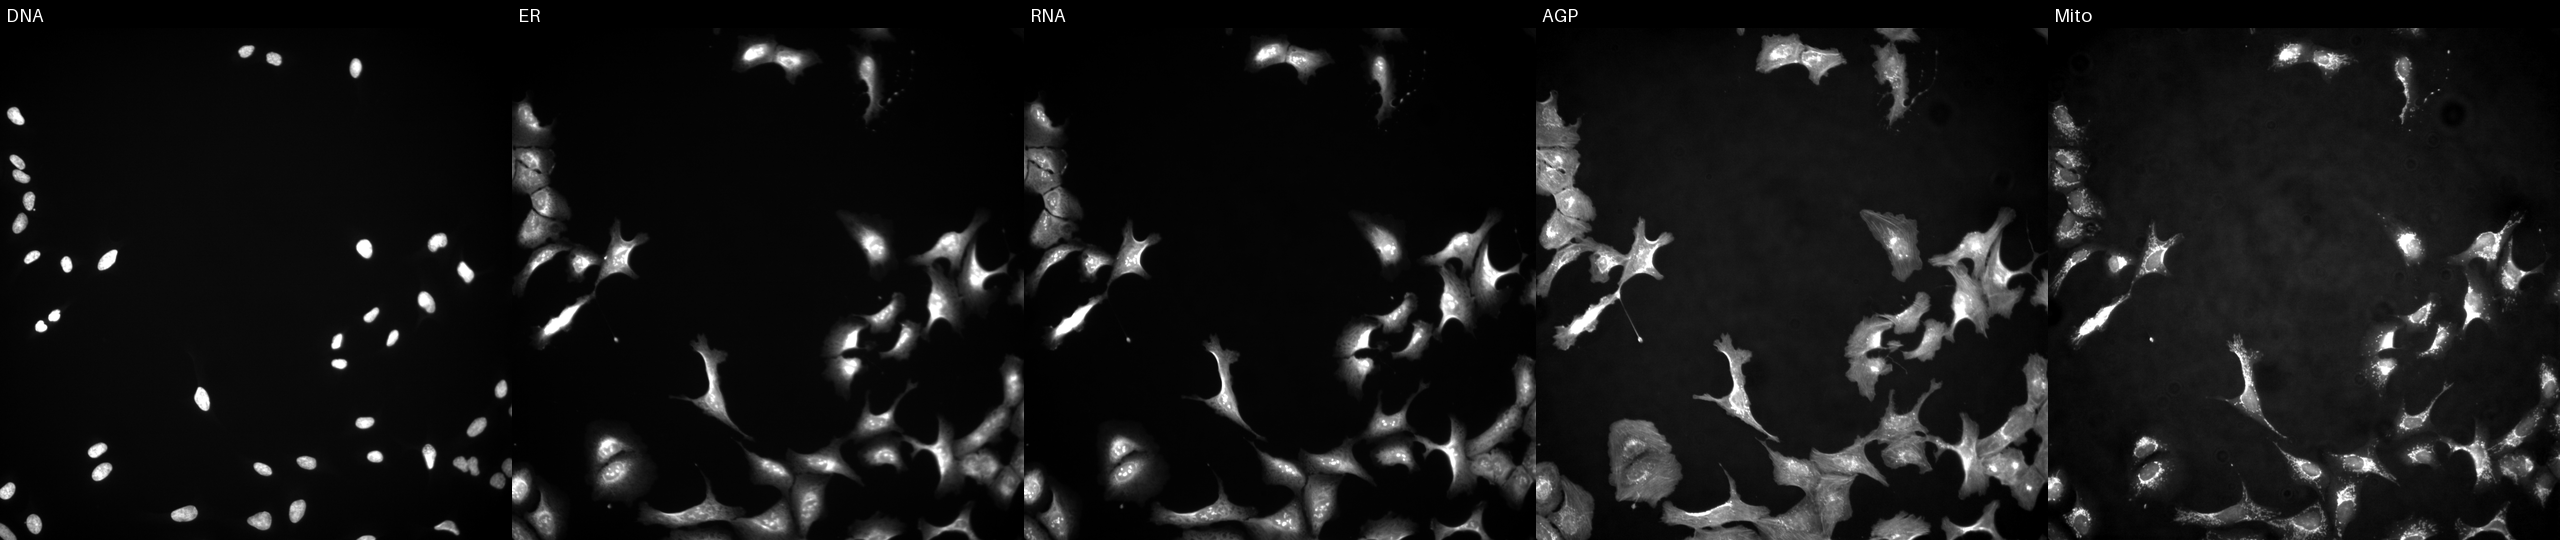
This image strip shows the five Cell Painting channels for a single field of U2OS cells expressing eGFP (ORF positive control) (JUMP id JCP2022_915132). Panels show, left to right, DNA (nuclei); ER (endoplasmic reticulum); RNA (nucleoli and cytoplasmic RNA); AGP (actin cytoskeleton, Golgi, and plasma membrane); Mito (mitochondria).